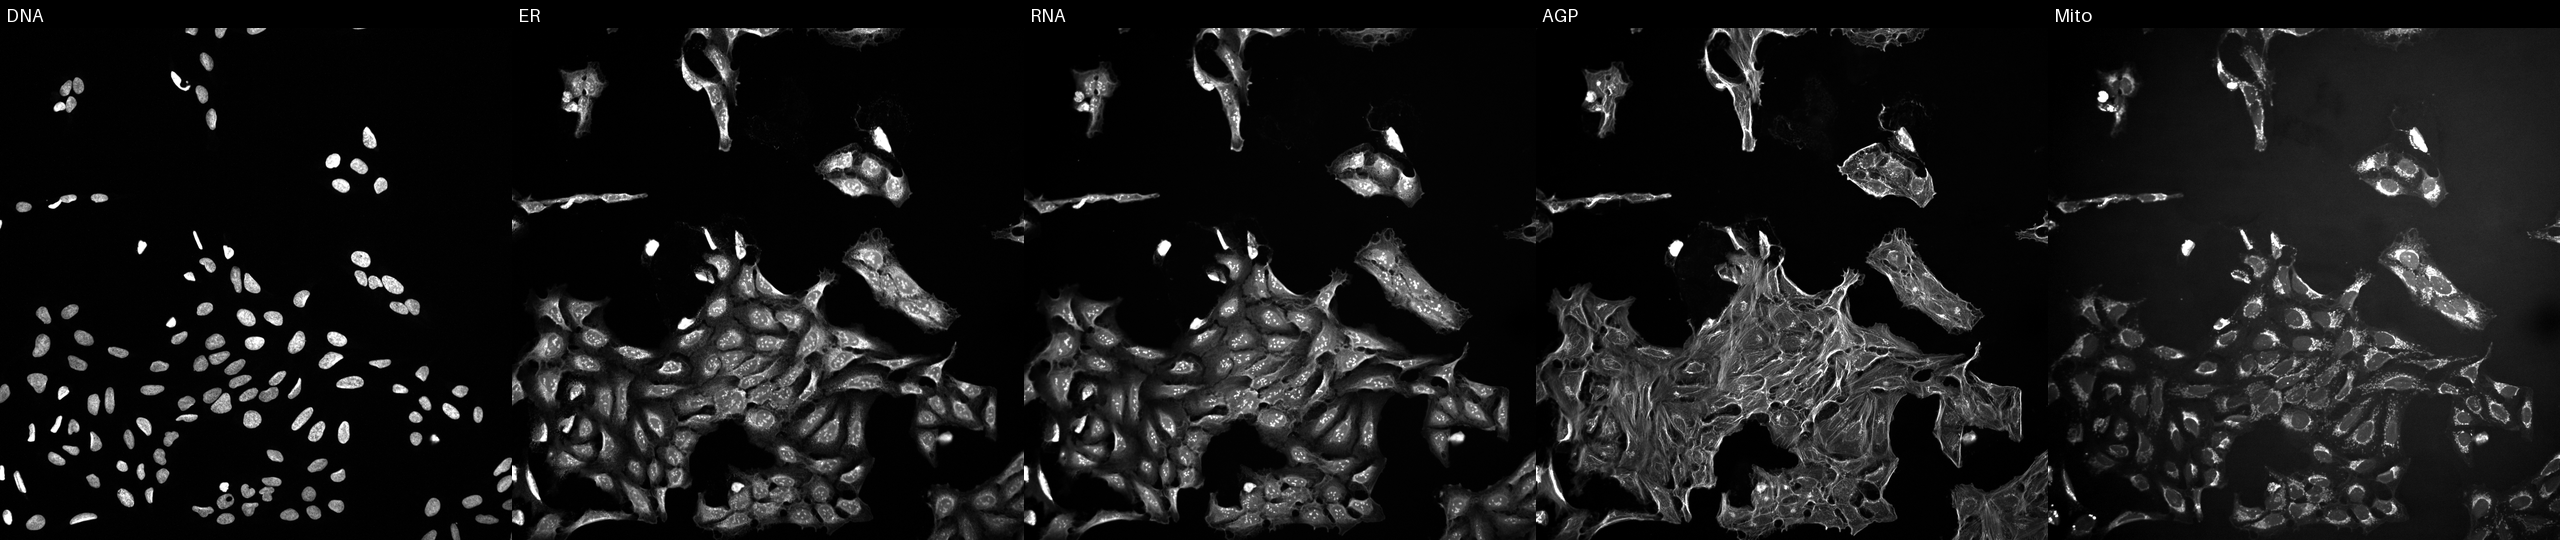
Five-channel Cell Painting image of U2OS cells treated with a small-molecule compound. Channels (left→right): Hoechst 33342, concanavalin A, SYTO 14, phalloidin and WGA, MitoTracker.